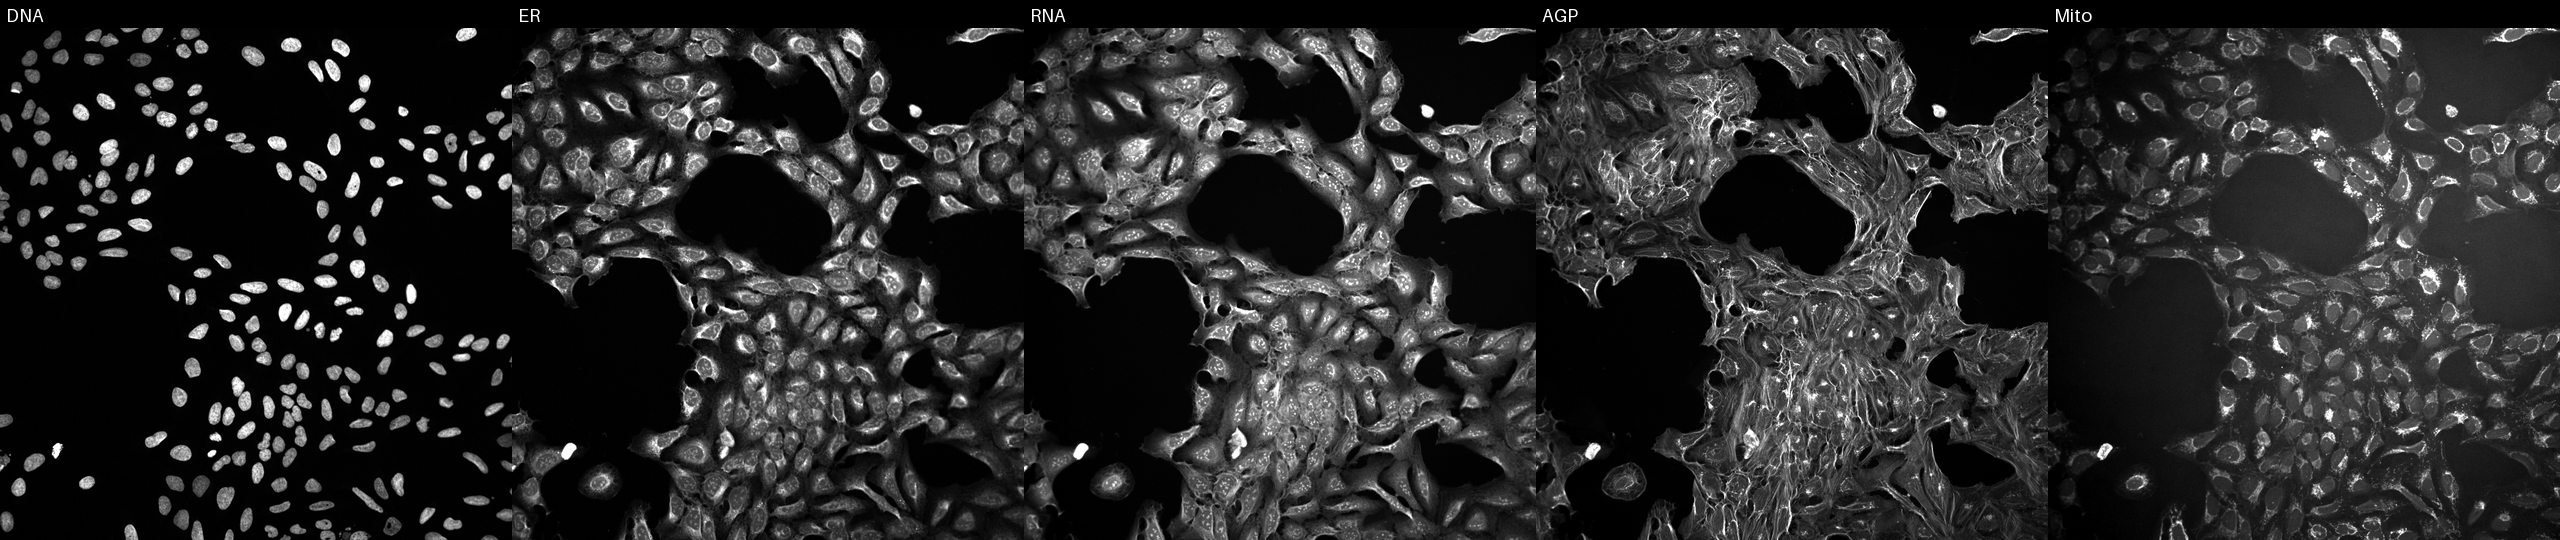
JUMP Cell Painting — COMPOUND plate. U2OS cells treated with a small-molecule compound (JUMP id JCP2022_016511). From left to right: DNA, ER, RNA, AGP, and Mito. Source 10, plate Dest210531-152324, well N15.